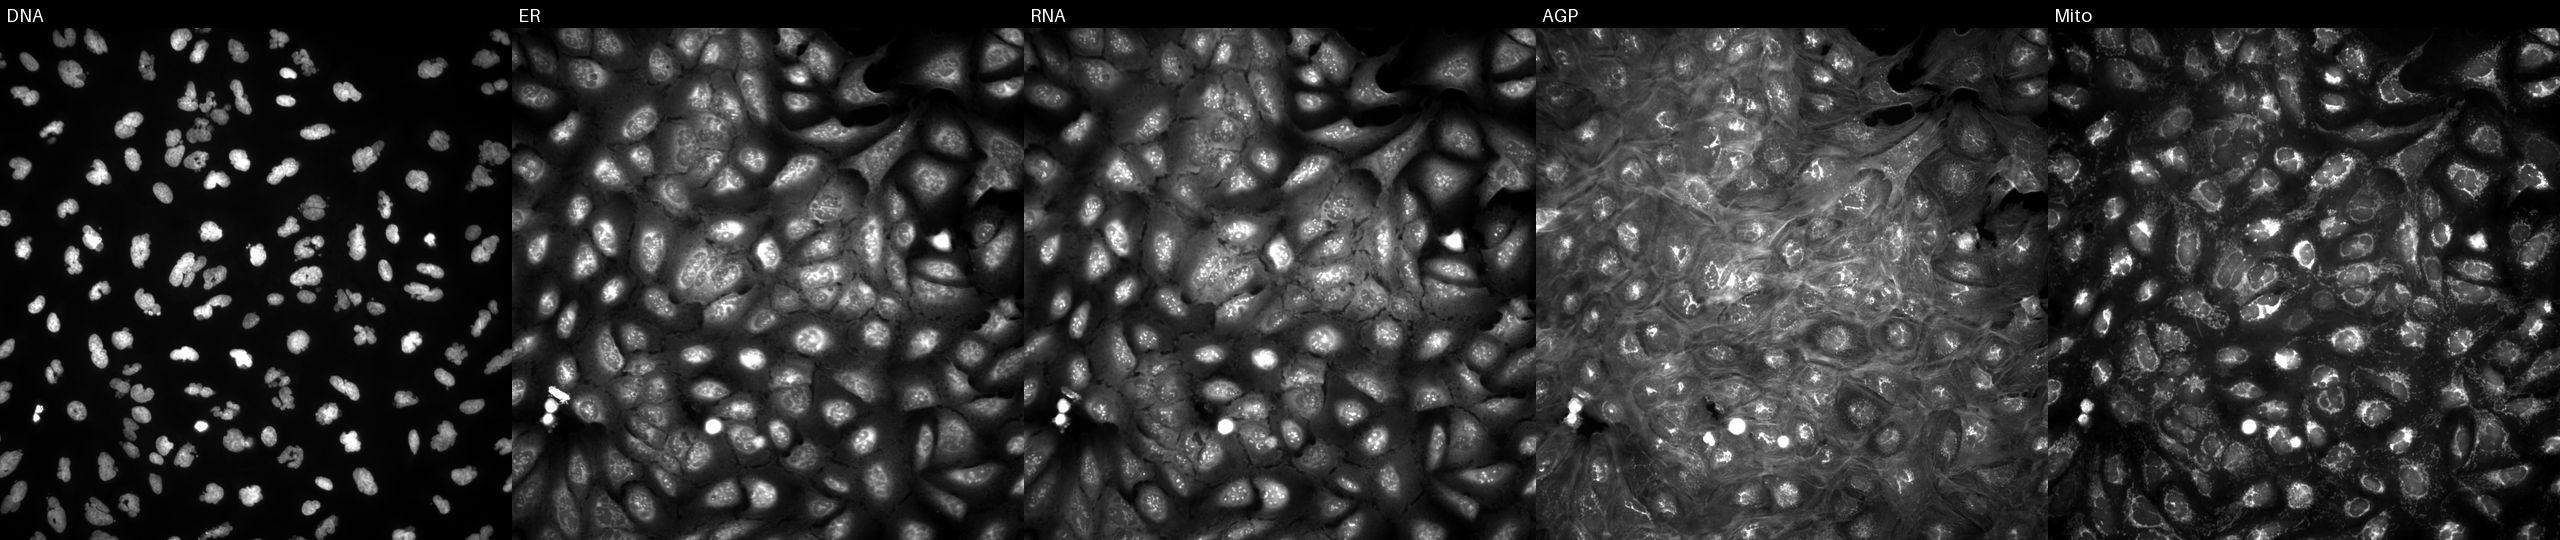
JUMP Cell Painting — ORF plate. U2OS cells treated with LY2109761 (positive-control compound) (JUMP id JCP2022_035095). Channels (left→right): DNA, ER, RNA, AGP, and Mito. Source 4, plate BR00124784, well O24.